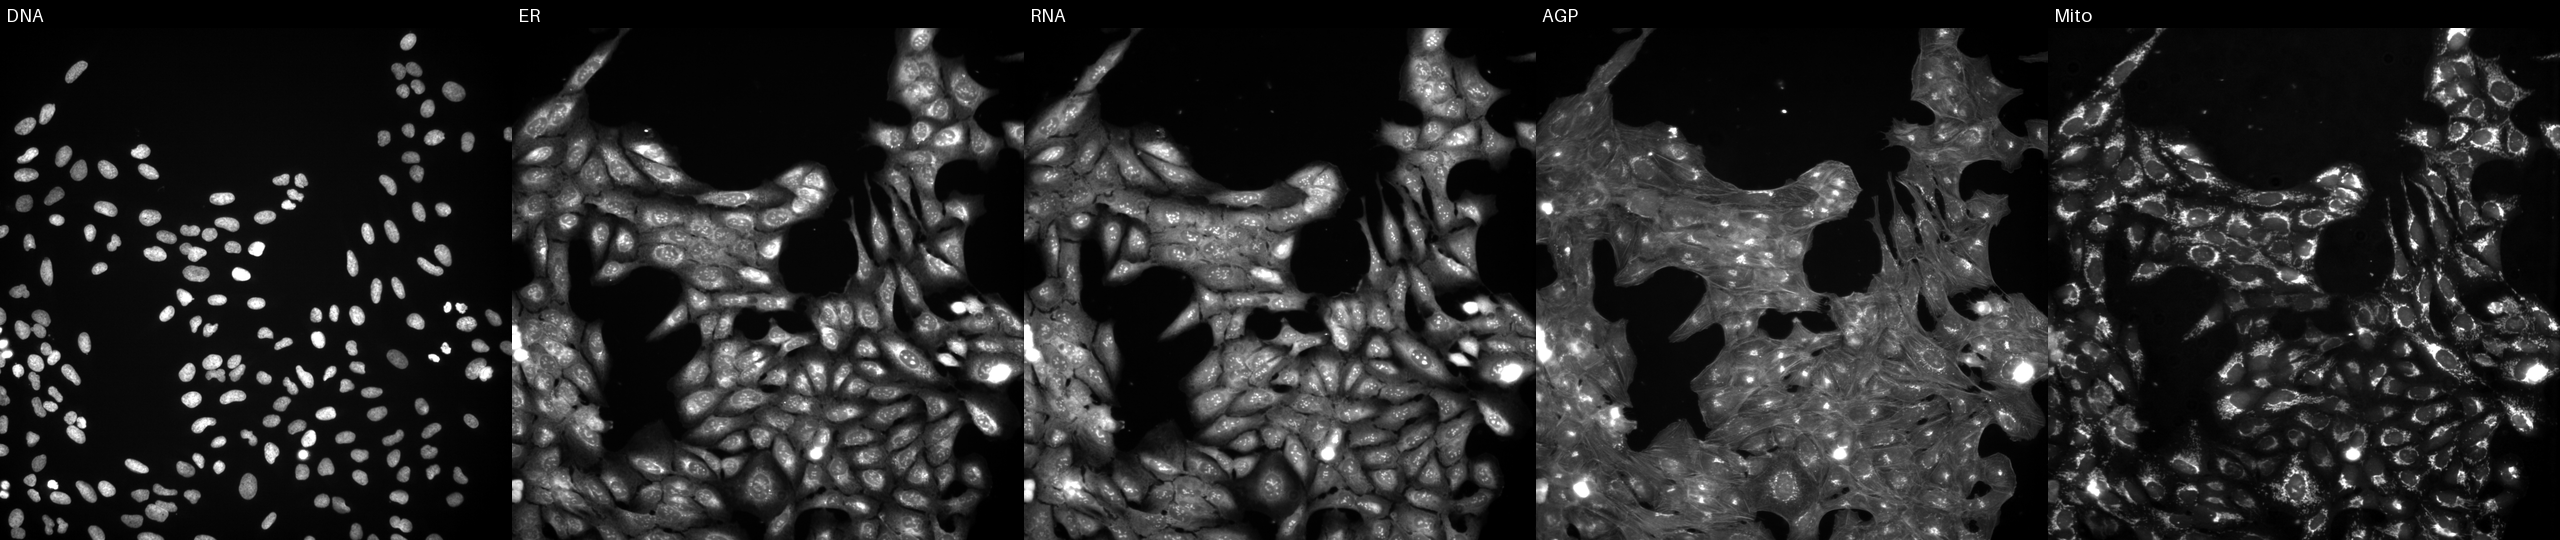
Five-channel Cell Painting image of U2OS cells in an empty control well (no perturbation) (JUMP id JCP2022_999999). From left to right: Hoechst 33342, concanavalin A, SYTO 14, phalloidin and WGA, MitoTracker.